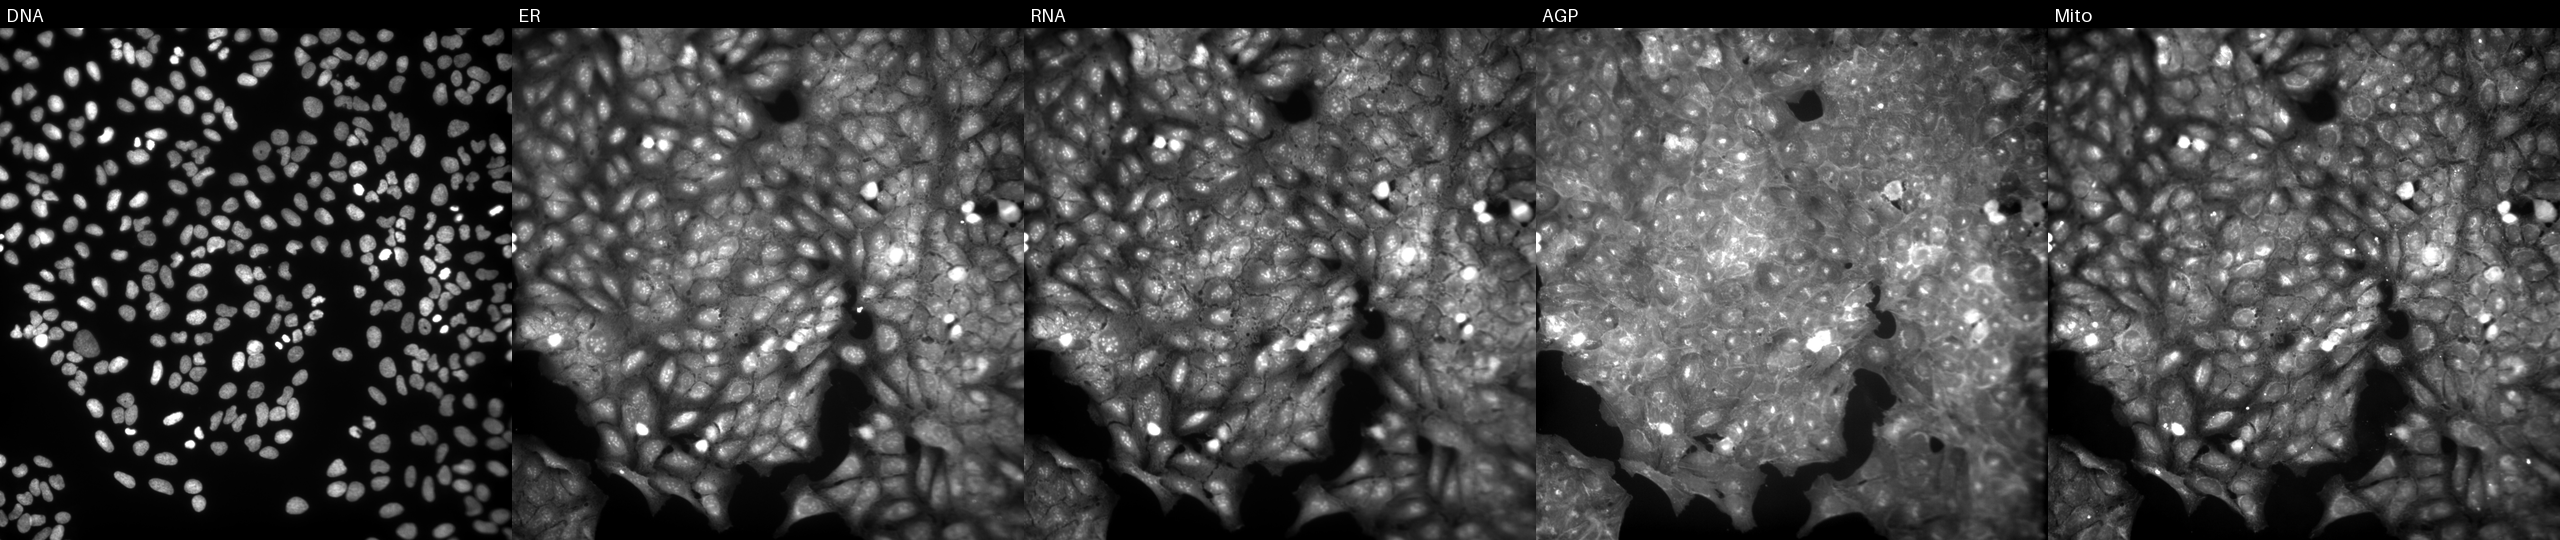
Channels (left→right): Hoechst 33342, concanavalin A, SYTO 14, phalloidin and WGA, MitoTracker. U2OS osteosarcoma cells exposed to a small-molecule compound (InChIKey YWNDEDYAFFWAJB-UHFFFAOYSA-N) (JUMP id JCP2022_111326). Cell Painting assay, JUMP-CP dataset.